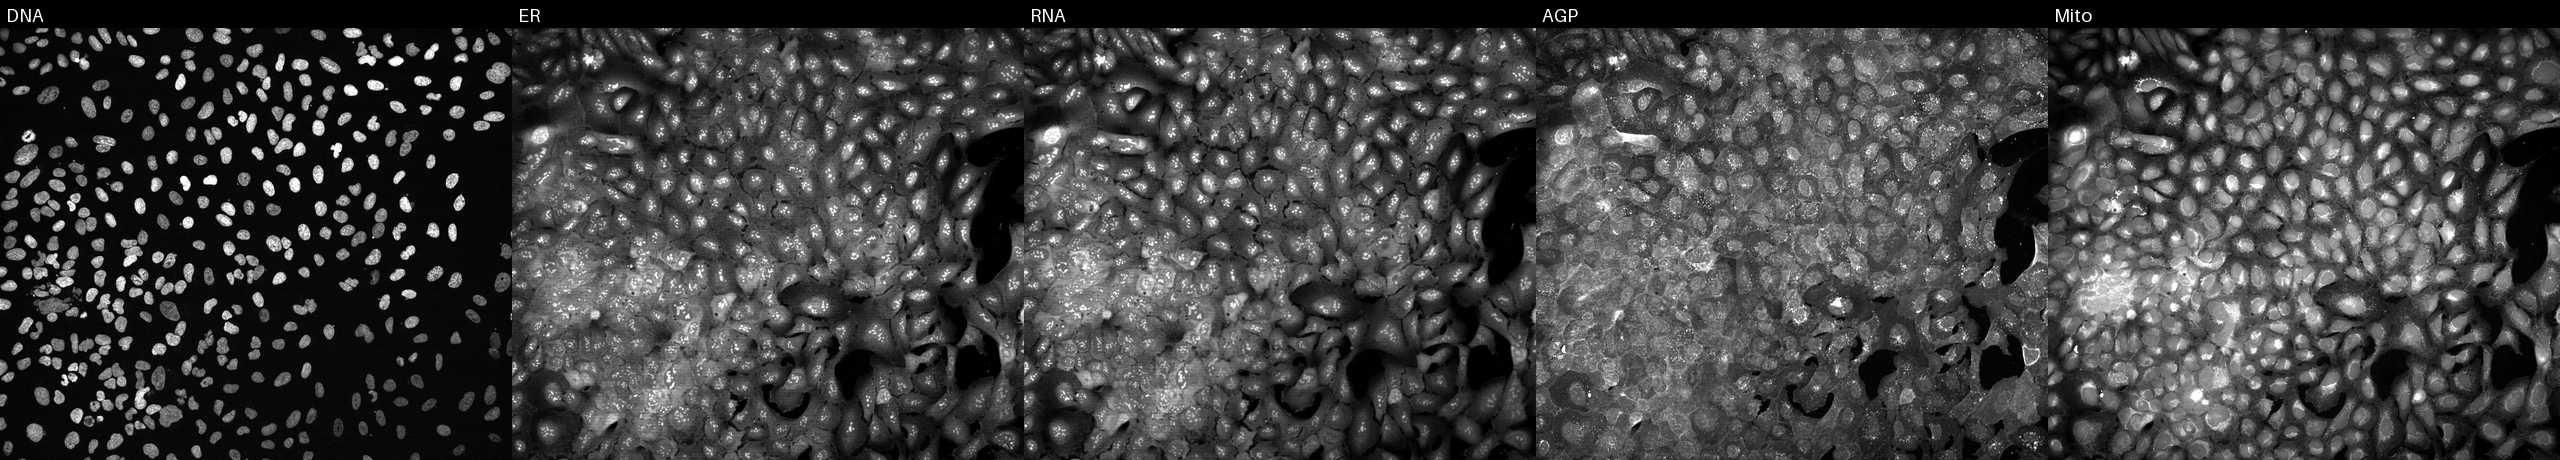
Five-channel Cell Painting image of U2OS cells following CRISPR knockout of SLC2A13. Channels (left→right): Hoechst 33342, concanavalin A, SYTO 14, phalloidin and WGA, MitoTracker.